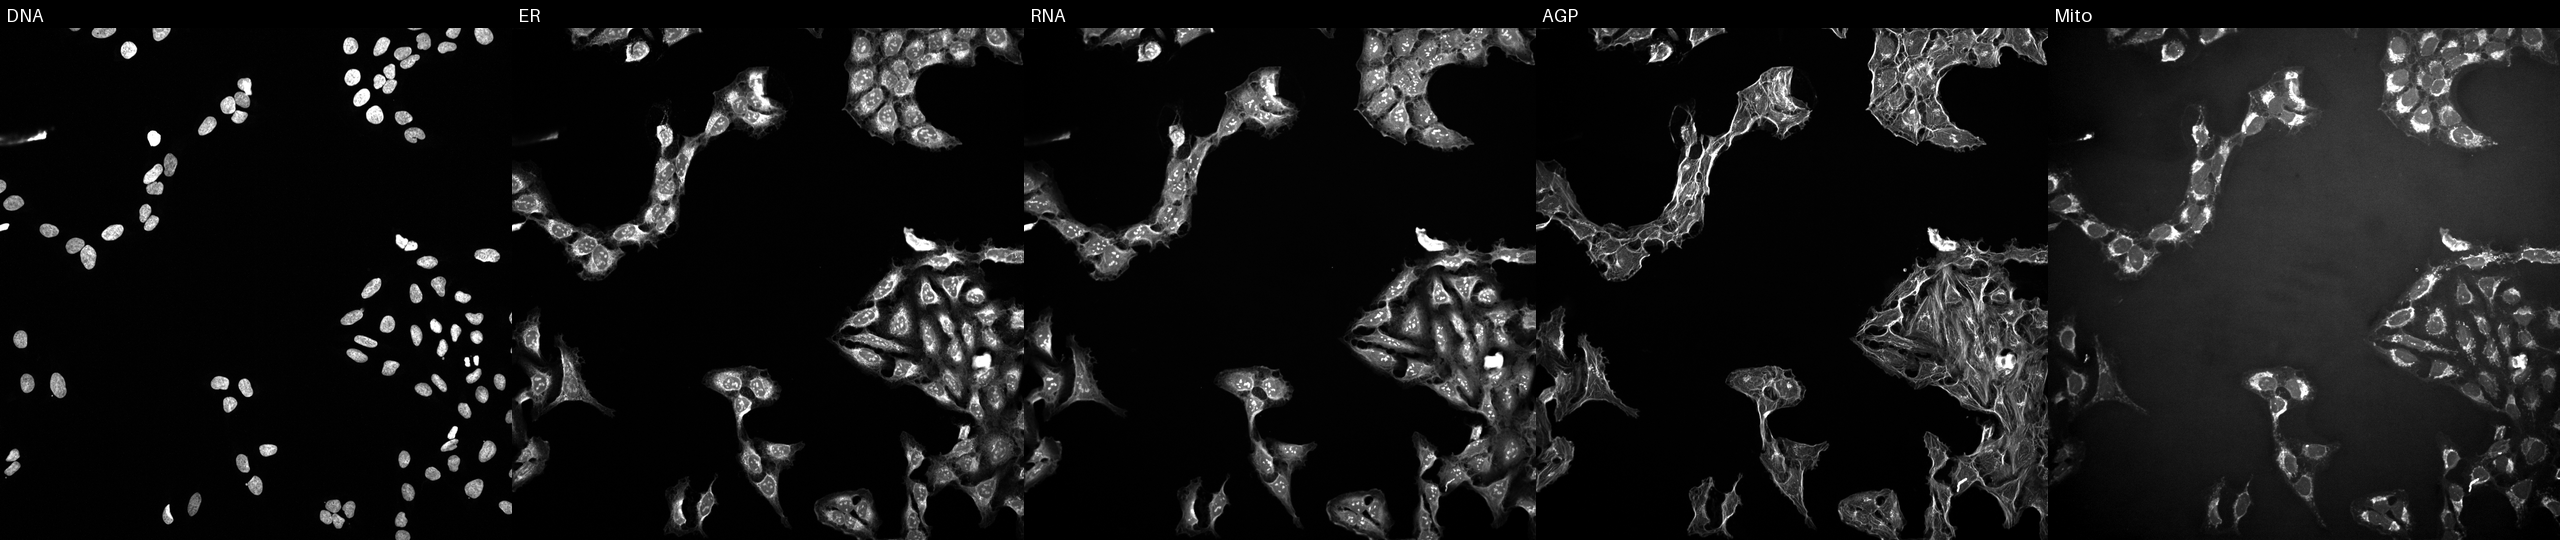
From left to right: DNA, ER, RNA, AGP, and Mito. U2OS osteosarcoma cells perturbed with a small-molecule compound (InChIKey RATZLMXRALDSJW-UHFFFAOYSA-N). Cell Painting assay, JUMP-CP dataset.